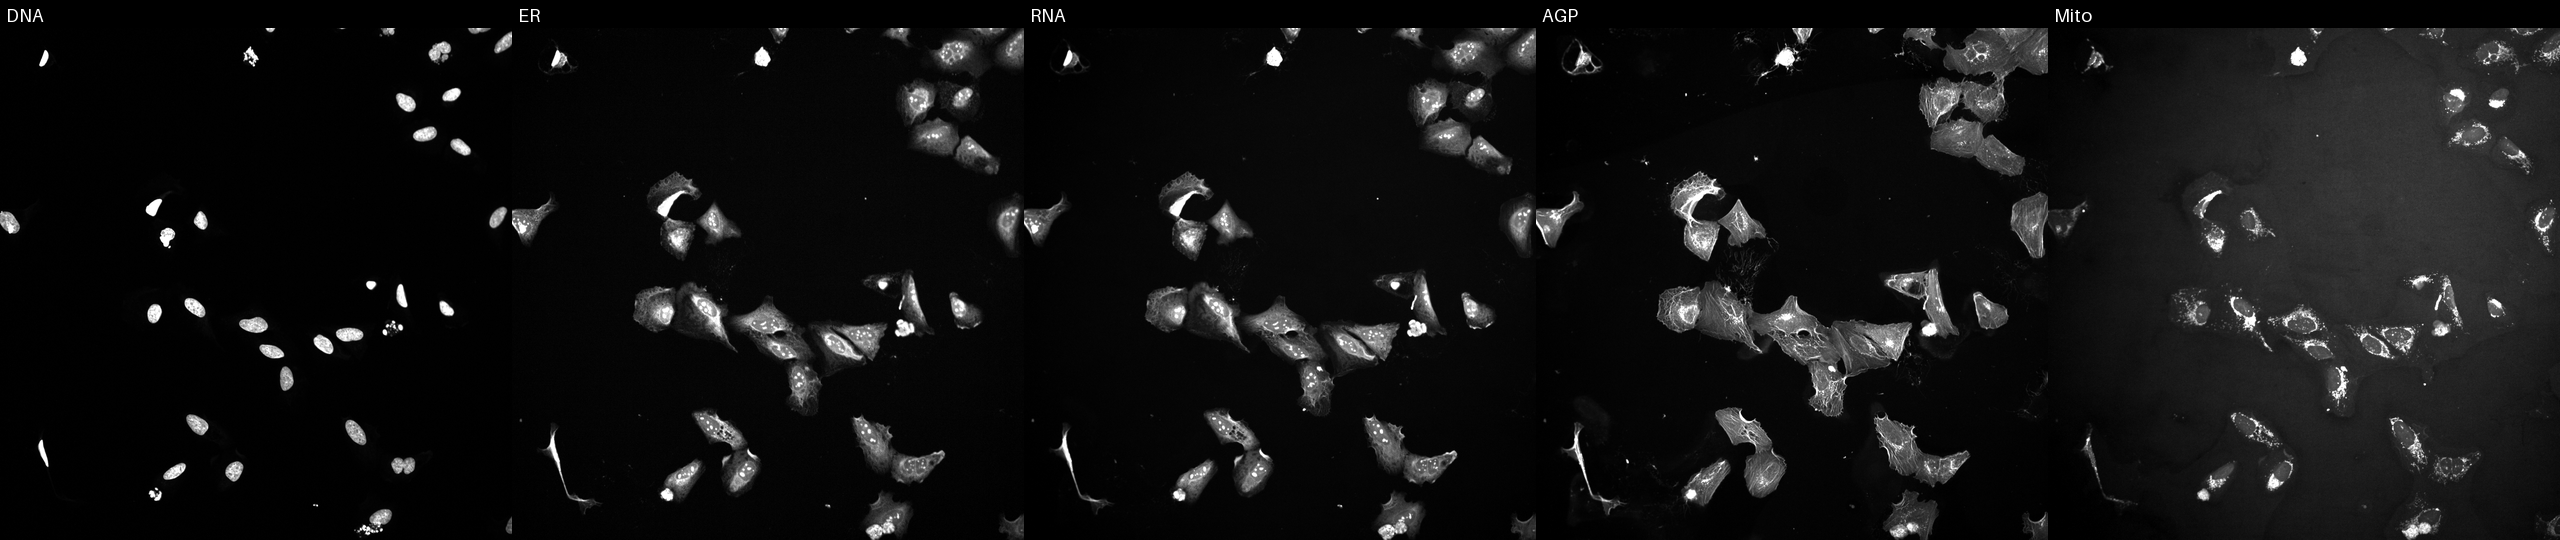
Panels show, left to right, DNA (nuclei); ER (endoplasmic reticulum); RNA (nucleoli and cytoplasmic RNA); AGP (actin cytoskeleton, Golgi, and plasma membrane); Mito (mitochondria). U2OS osteosarcoma cells treated with TC-S-7004 (positive-control compound). Cell Painting assay, JUMP-CP dataset.